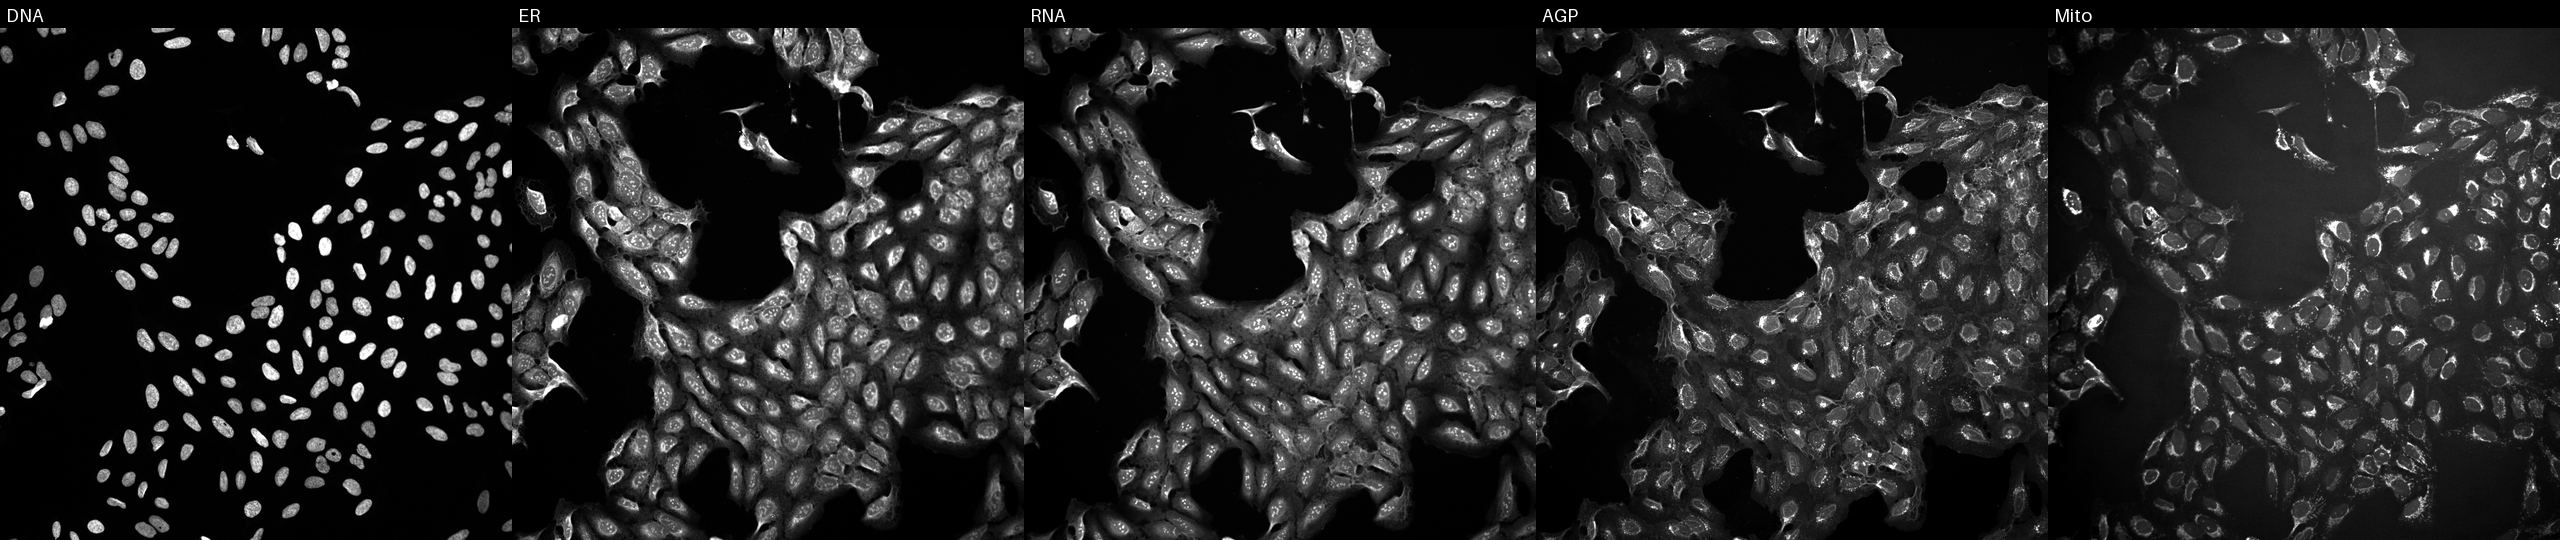
U2OS cells, Cell Painting assay, treated with a small-molecule compound (InChIKey AUMHDRMJJNZTPB-UHFFFAOYSA-N). Channels (left→right): DNA, ER, RNA, AGP, and Mito. Each panel is percentile-stretched 16-bit fluorescence. Source 10, plate Dest210803-153958, well N09.